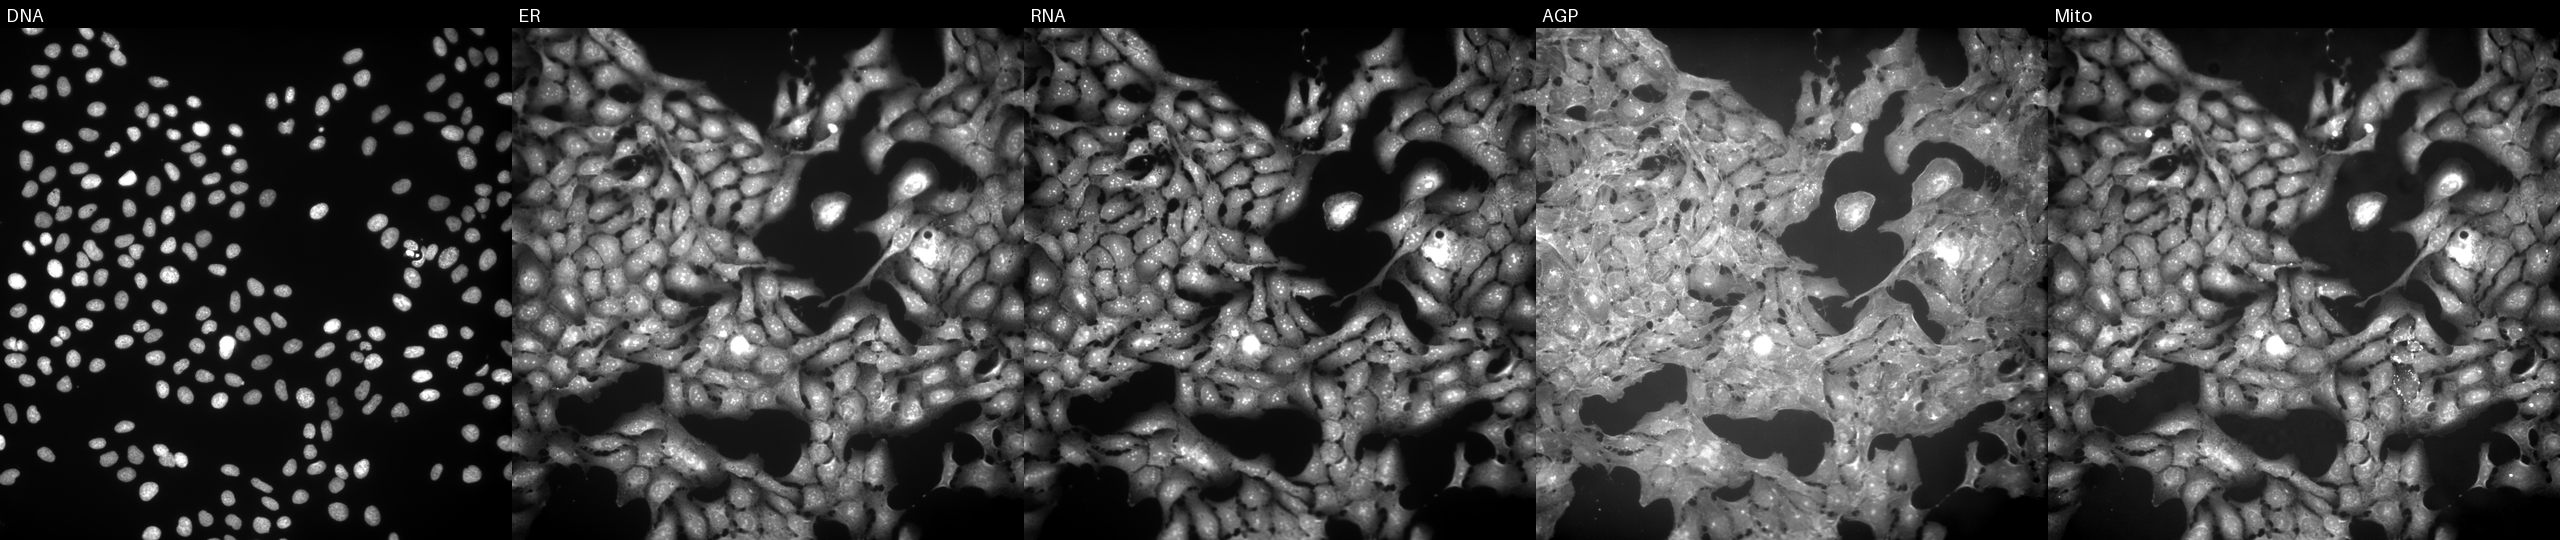
This image strip shows the five Cell Painting channels for a single field of U2OS cells exposed to the positive-control compound FK-866. Panels show, left to right, DNA (nuclei); ER (endoplasmic reticulum); RNA (nucleoli and cytoplasmic RNA); AGP (actin cytoskeleton, Golgi, and plasma membrane); Mito (mitochondria).